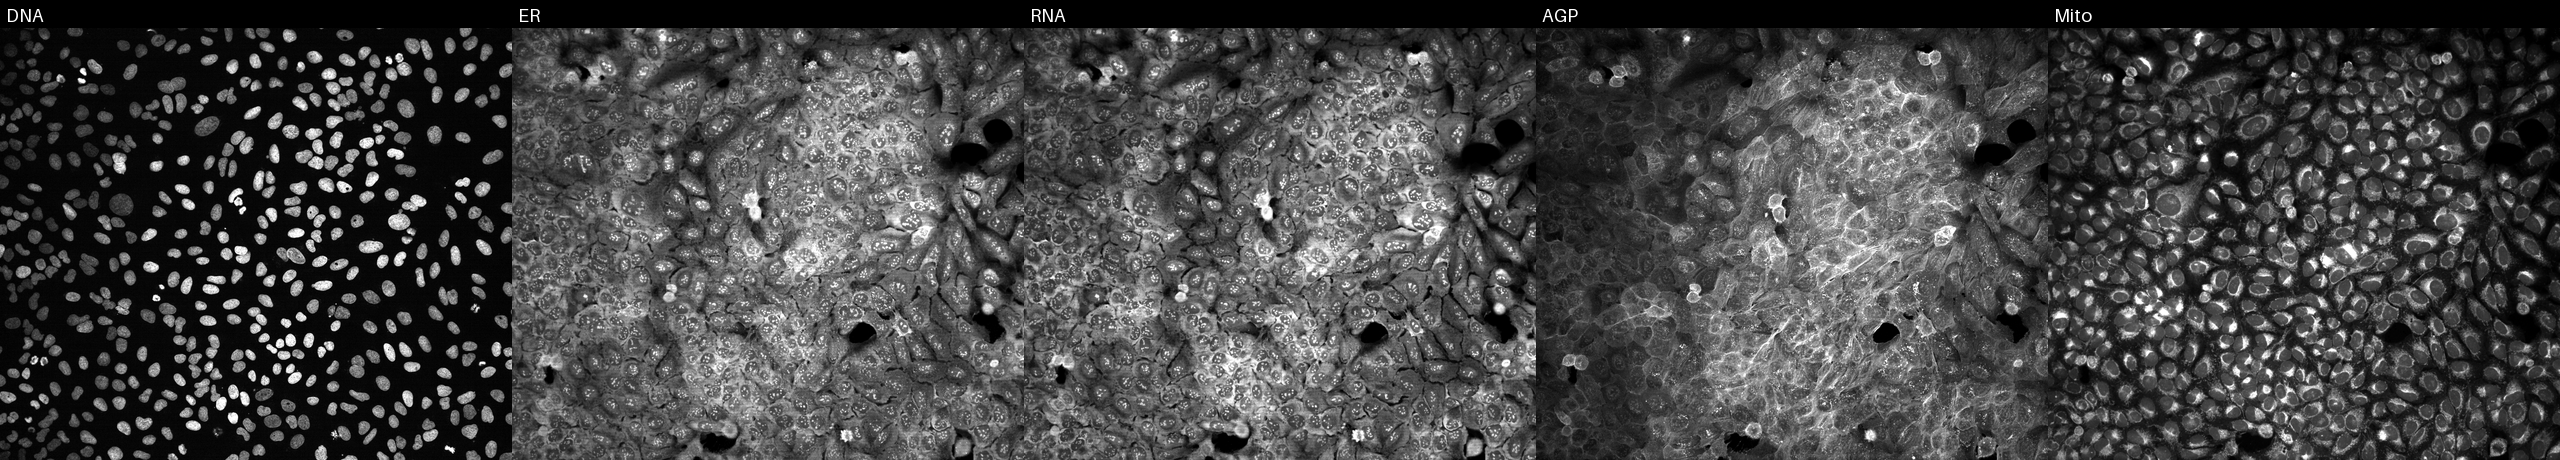
This image strip shows the five Cell Painting channels for a single field of U2OS cells with SOX8 knocked out by CRISPR (JUMP id JCP2022_806712). Panels show, left to right, DNA, ER, RNA, AGP, and Mito.